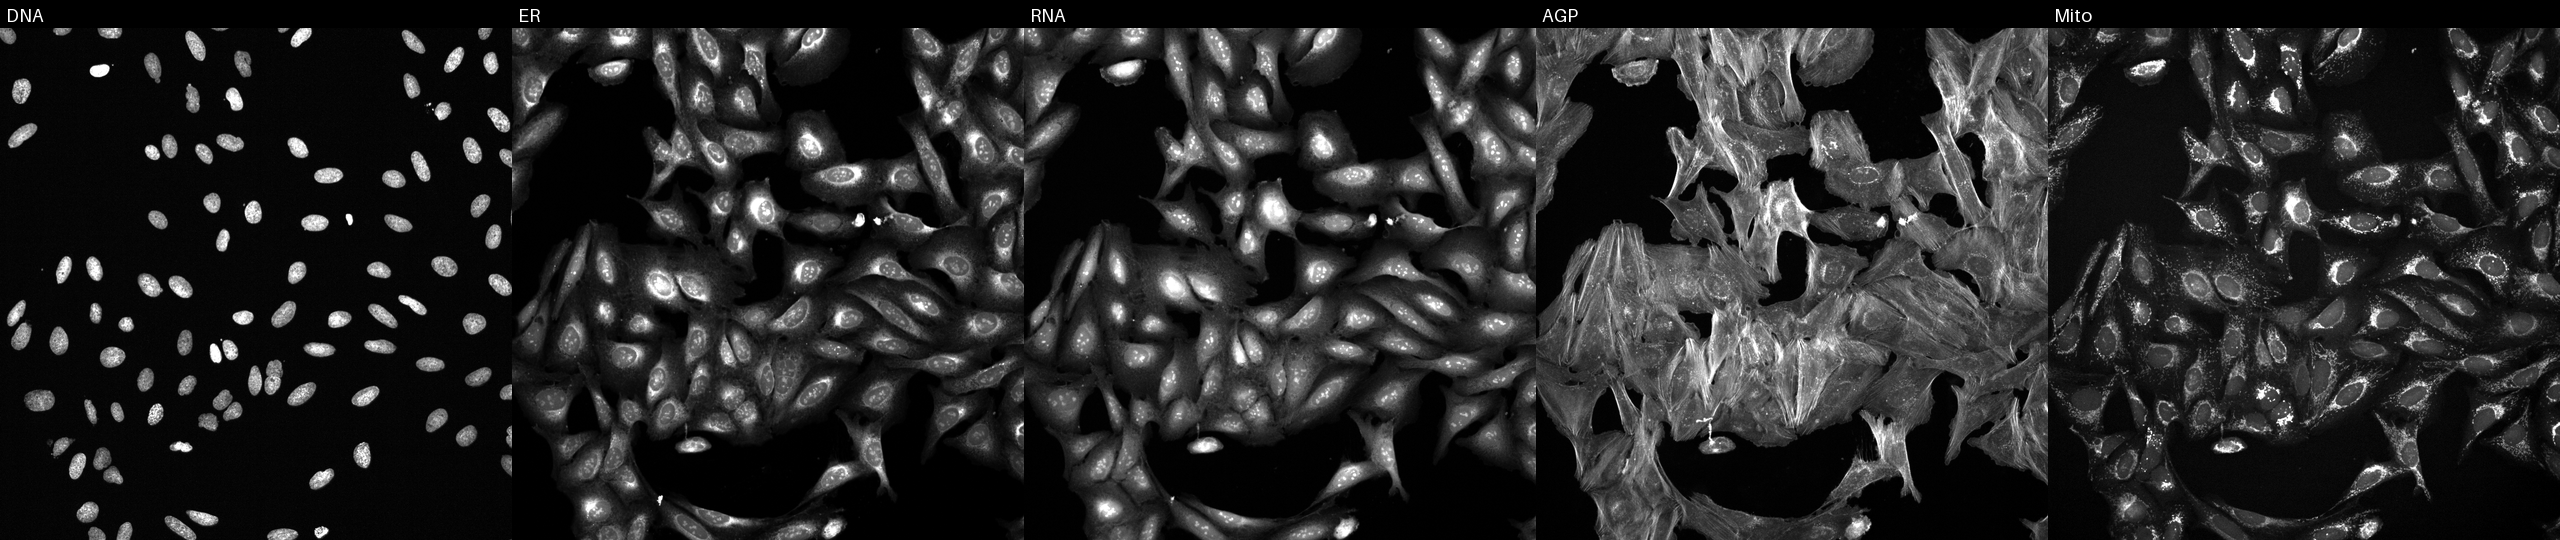
JUMP Cell Painting — TARGET2 plate. U2OS cells treated with a small-molecule compound (InChIKey IPSSXIMJJXSJQB-UHFFFAOYSA-N). The five panels, left to right, show DNA (nuclei); ER (endoplasmic reticulum); RNA (nucleoli and cytoplasmic RNA); AGP (actin cytoskeleton, Golgi, and plasma membrane); Mito (mitochondria). Source 6, plate 110000293081, well L05.